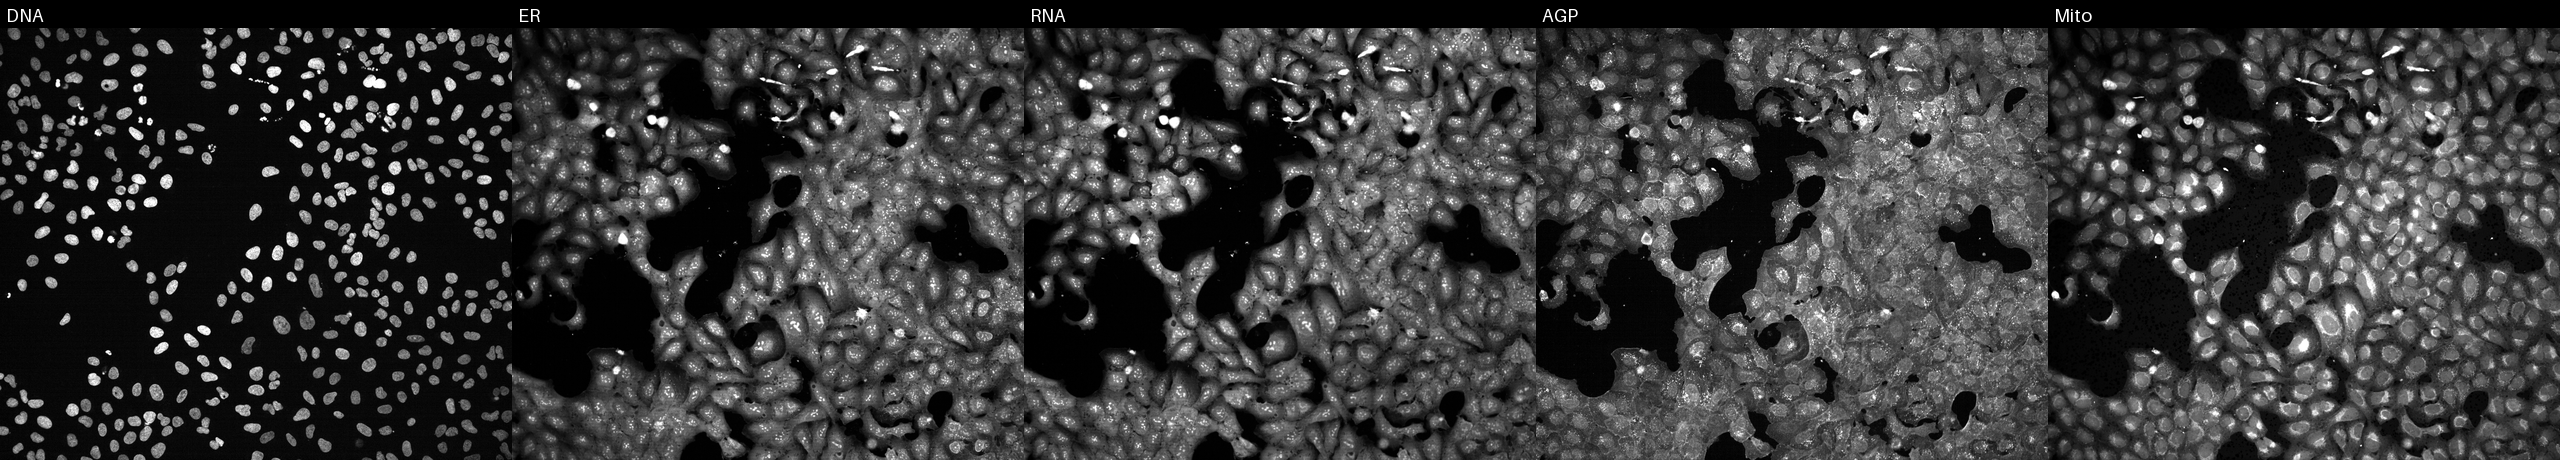
High-content fluorescence microscopy (Cell Painting). Cell line: U2OS. Perturbation: exposed to the positive-control compound NVS-PAK1-1 (JUMP id JCP2022_064022). Panels show, left to right, DNA (nuclei); ER (endoplasmic reticulum); RNA (nucleoli and cytoplasmic RNA); AGP (actin cytoskeleton, Golgi, and plasma membrane); Mito (mitochondria).